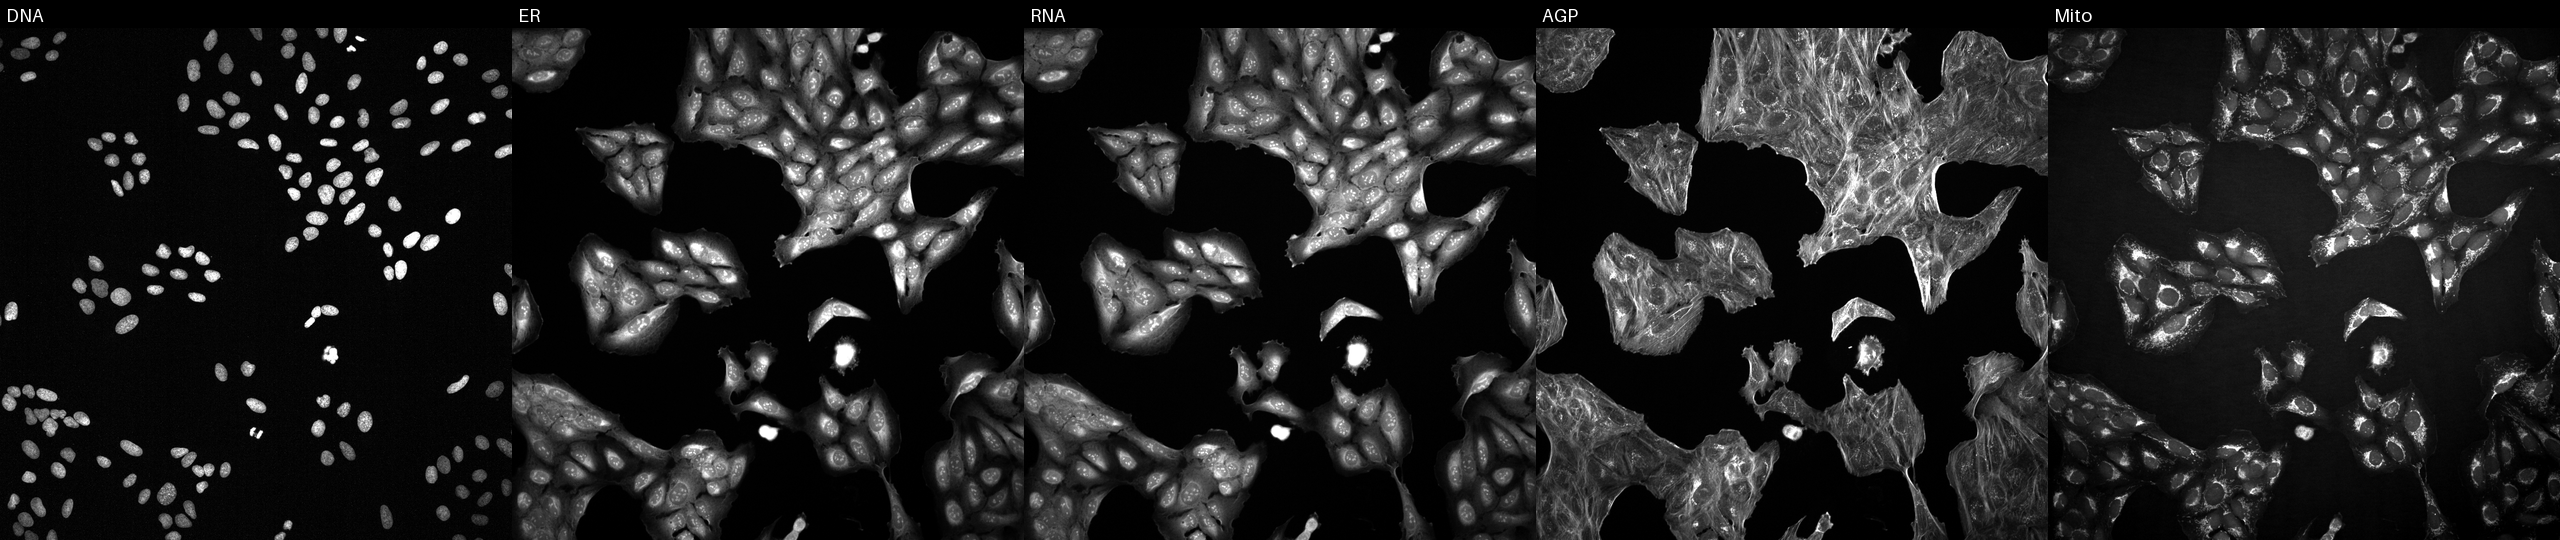
This image strip shows the five Cell Painting channels for a single field of U2OS cells perturbed with a small-molecule compound (InChIKey HQBRLWSRWSICCF-UHFFFAOYSA-N). Panels show, left to right, Hoechst 33342, concanavalin A, SYTO 14, phalloidin and WGA, MitoTracker.